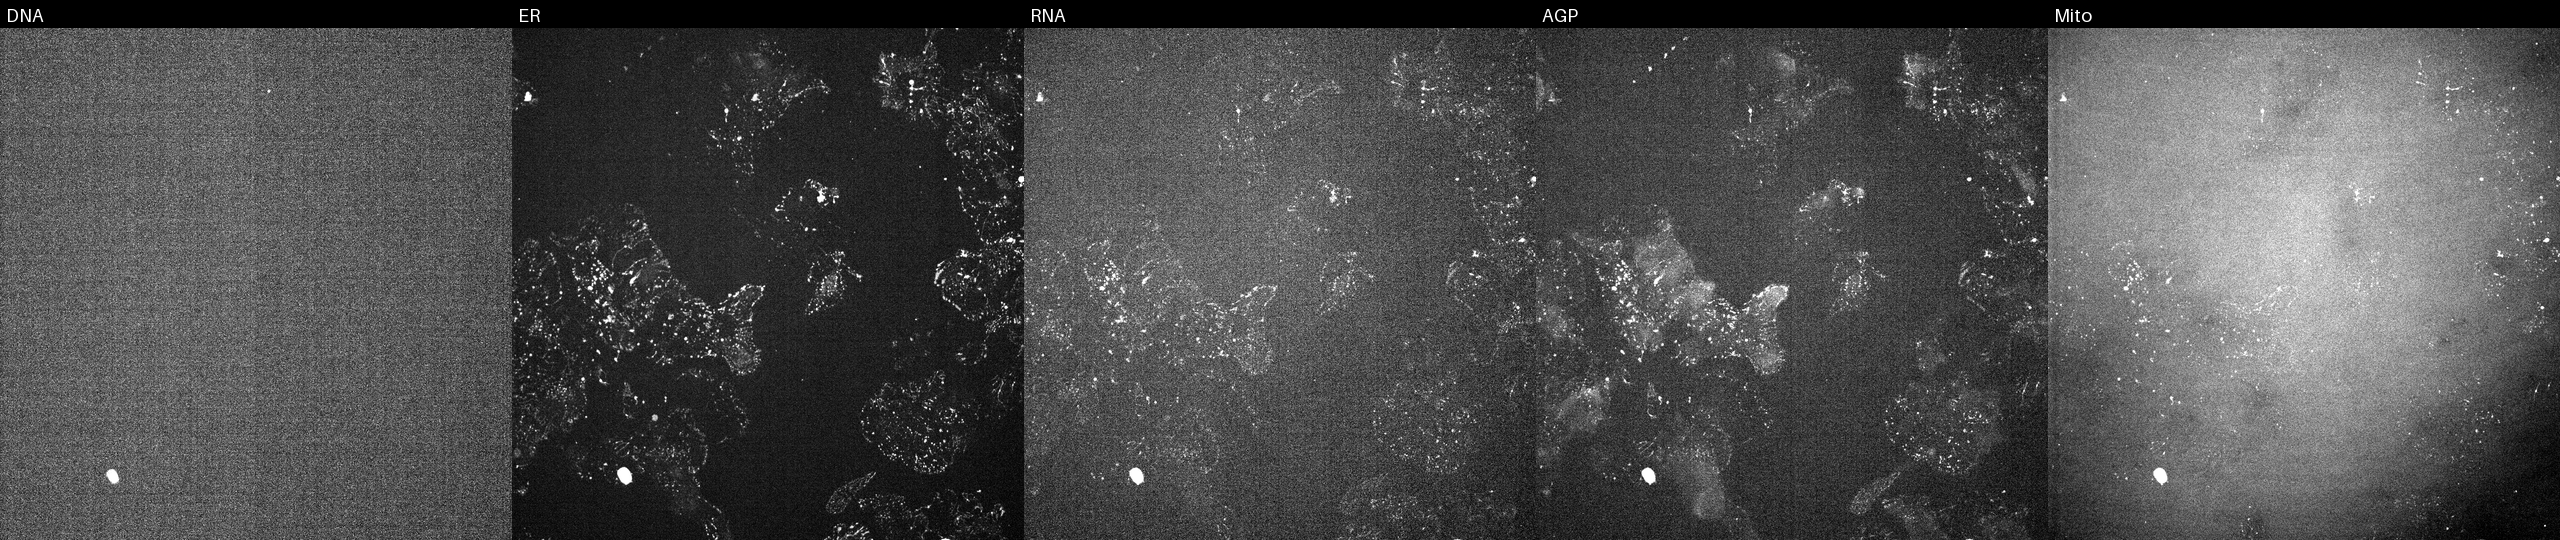
Five-channel Cell Painting image of U2OS cells treated with a small-molecule compound (JUMP id JCP2022_009867). From left to right: DNA (nuclei); ER (endoplasmic reticulum); RNA (nucleoli and cytoplasmic RNA); AGP (actin cytoskeleton, Golgi, and plasma membrane); Mito (mitochondria).